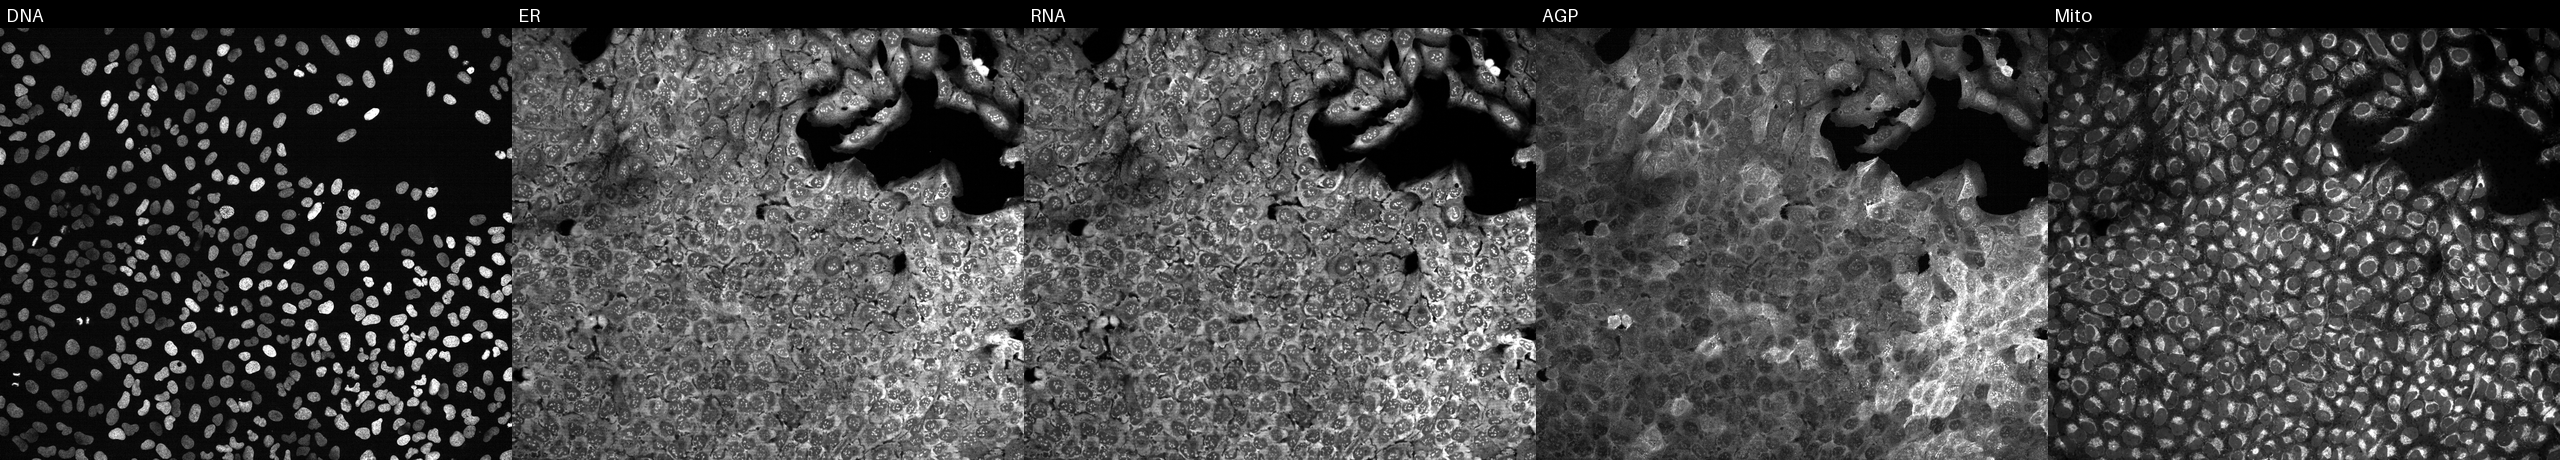
JUMP Cell Painting — CRISPR plate. U2OS cells treated with DMSO vehicle only (negative control). From left to right: DNA, ER, RNA, AGP, and Mito.